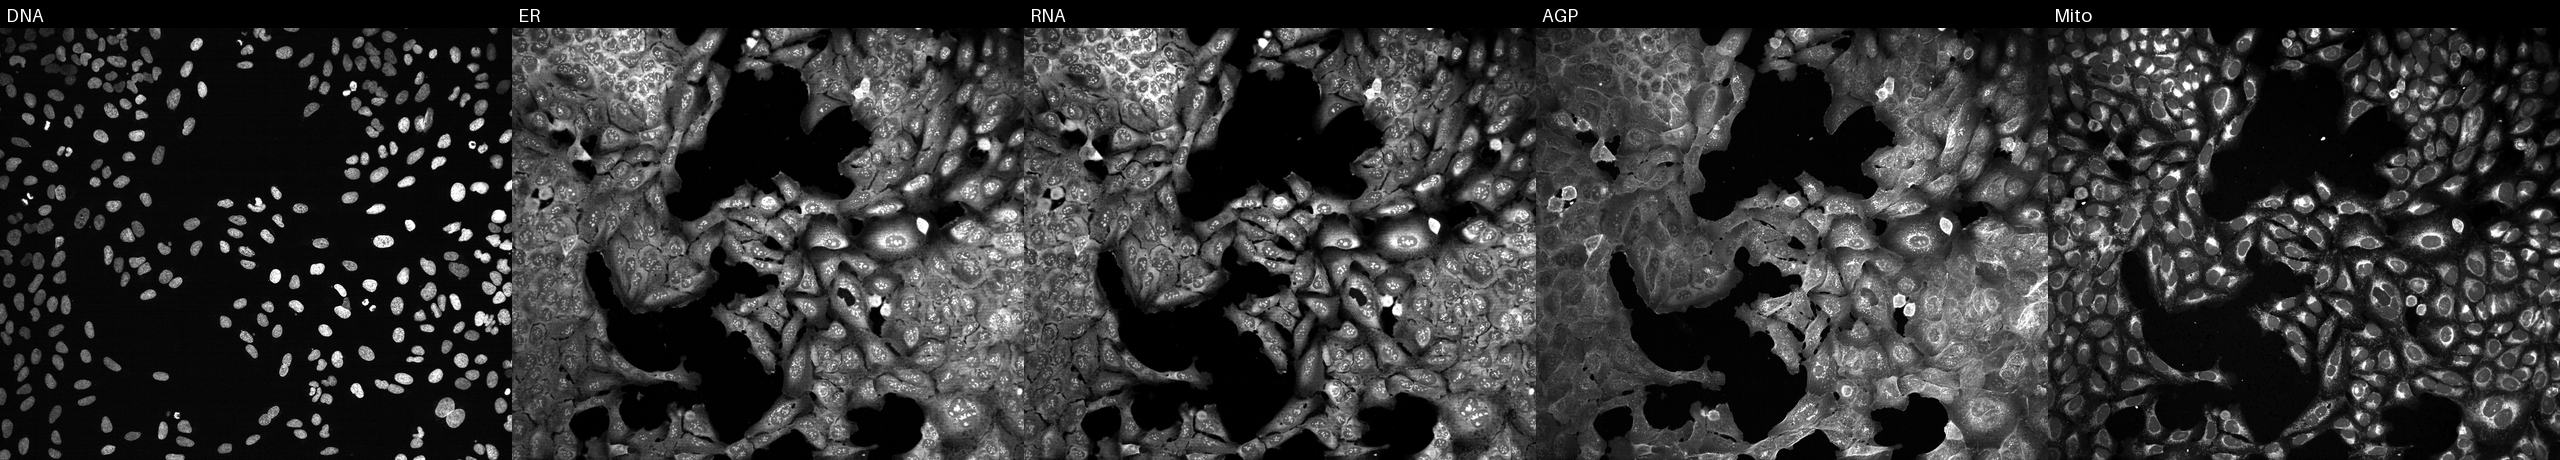
This image strip shows the five Cell Painting channels for a single field of U2OS cells following CRISPR knockout of ADGB. Channels (left→right): Hoechst 33342, concanavalin A, SYTO 14, phalloidin and WGA, MitoTracker. Source 13, plate CP-CC9-R6-19, well I03.